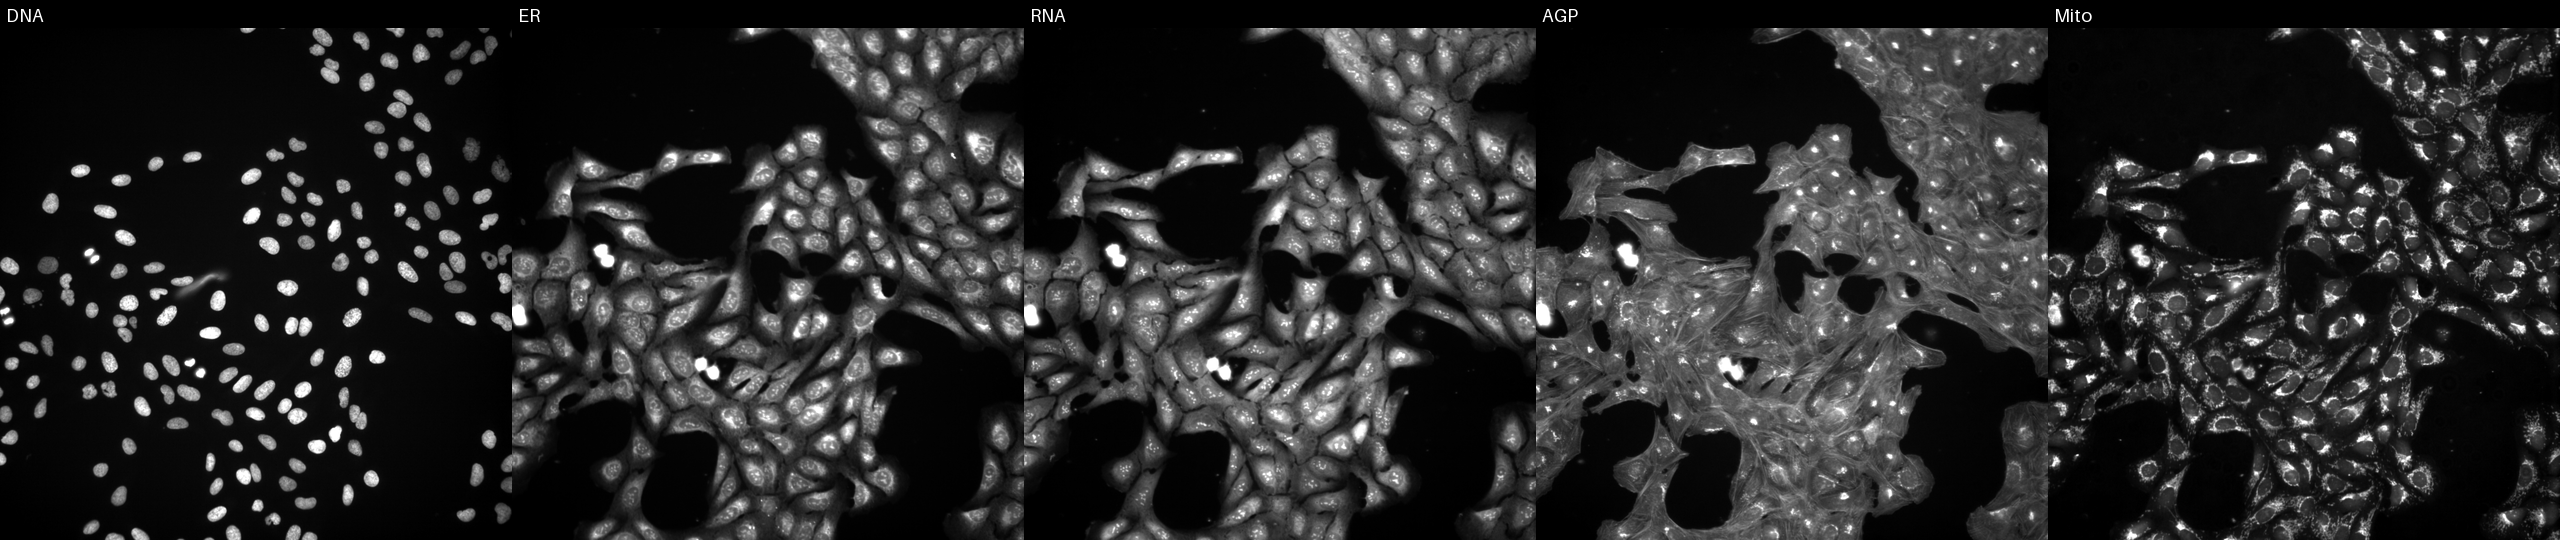
This image strip shows the five Cell Painting channels for a single field of U2OS cells treated with a small-molecule compound (InChIKey DJKAYBDAVYLRCG-UHFFFAOYSA-N) (JUMP id JCP2022_016286). The five panels, left to right, show DNA, ER, RNA, AGP, and Mito.